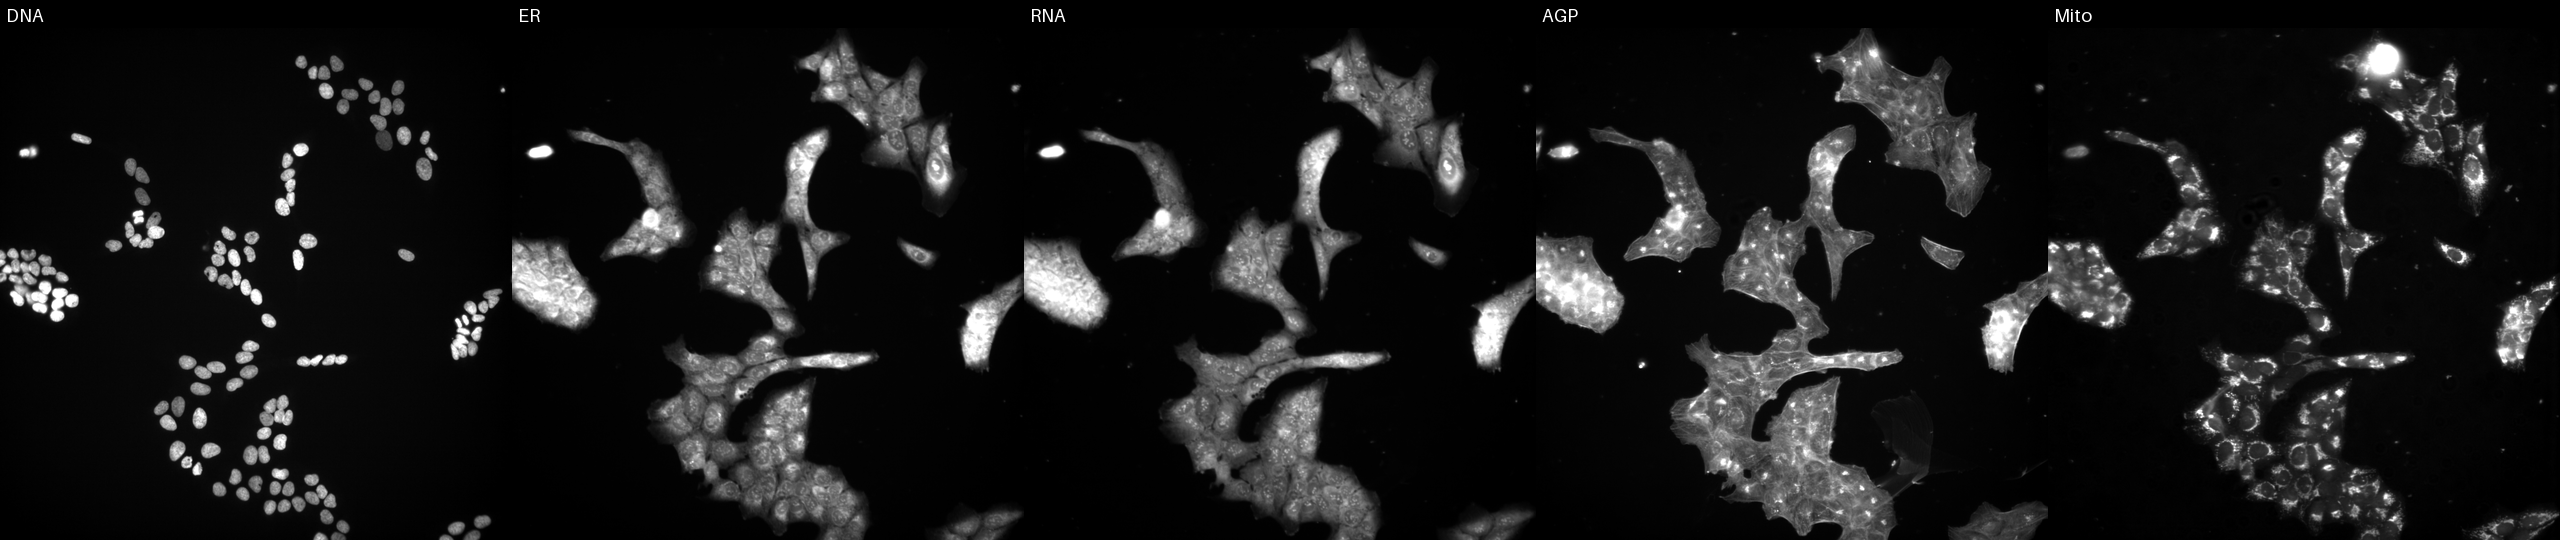
High-content fluorescence microscopy (Cell Painting). Cell line: U2OS. Perturbation: treated with a small-molecule compound. Panels show, left to right, Hoechst 33342, concanavalin A, SYTO 14, phalloidin and WGA, MitoTracker.